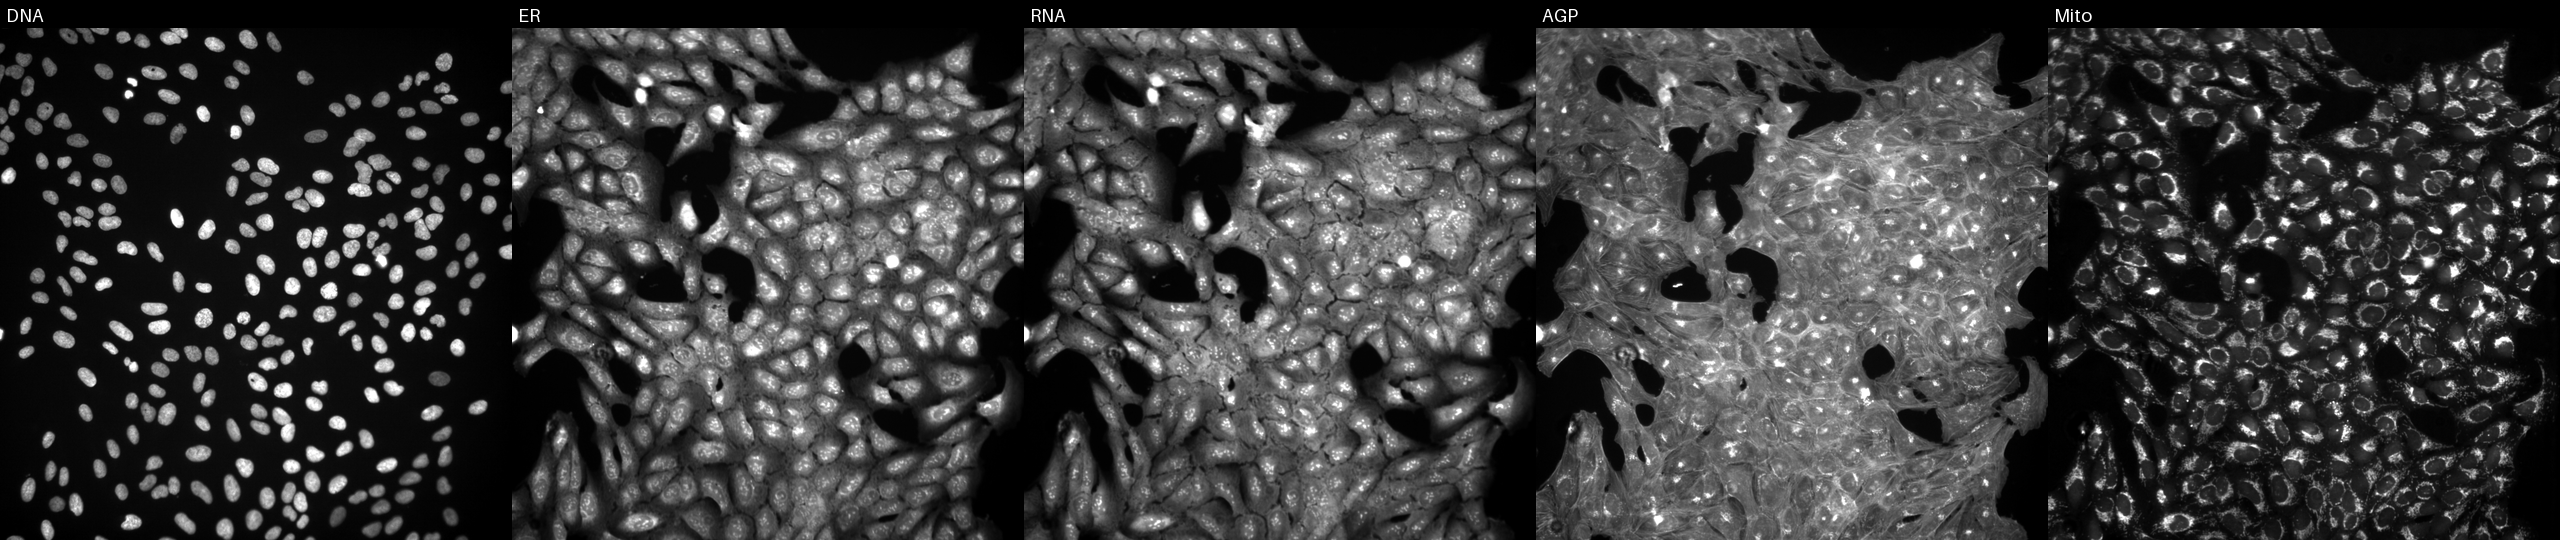
U2OS cells, Cell Painting assay, perturbed with a small-molecule compound (InChIKey PFHDWRIVDDIFRP-UHFFFAOYSA-N) [SMILES: CCC(CC)n1ccc2c(C(=O)NCc3c(C)cc(C)[nH]c3=O)cc(C#N)cc21]. The five panels, left to right, show DNA, ER, RNA, AGP, and Mito. Each panel is percentile-stretched 16-bit fluorescence. Source 3, plate JCPQC051, well F07.